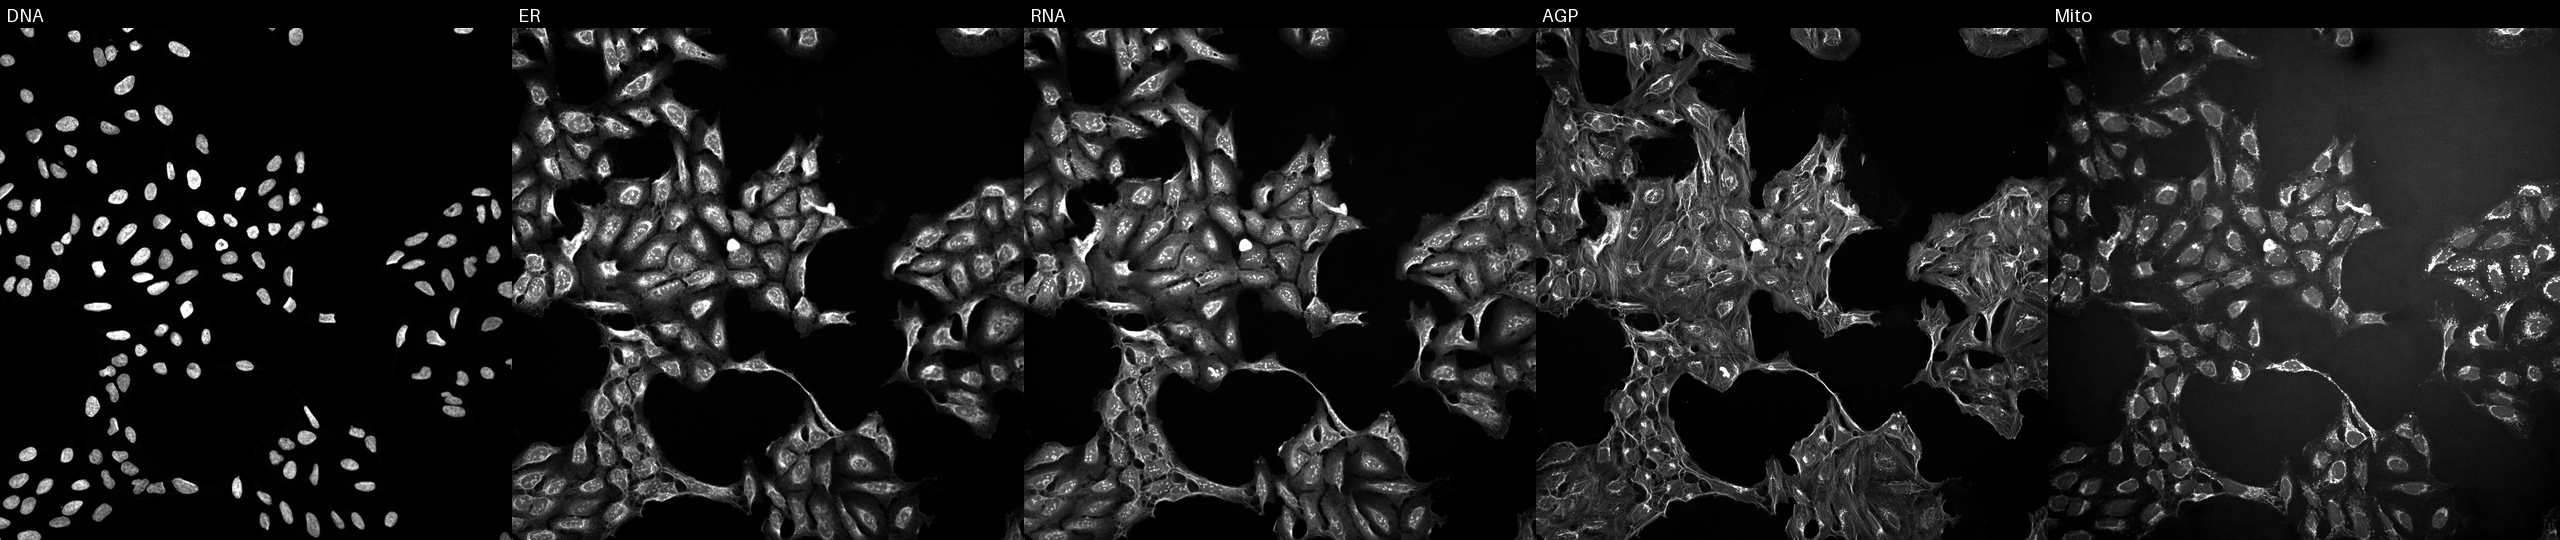
U2OS cells, Cell Painting assay, exposed to a small-molecule compound (InChIKey GSILKGKQYGQDLH-UHFFFAOYSA-N). Channels (left→right): Hoechst 33342, concanavalin A, SYTO 14, phalloidin and WGA, MitoTracker. Each panel is percentile-stretched 16-bit fluorescence. Source 10, plate Dest210531-152324, well A20.